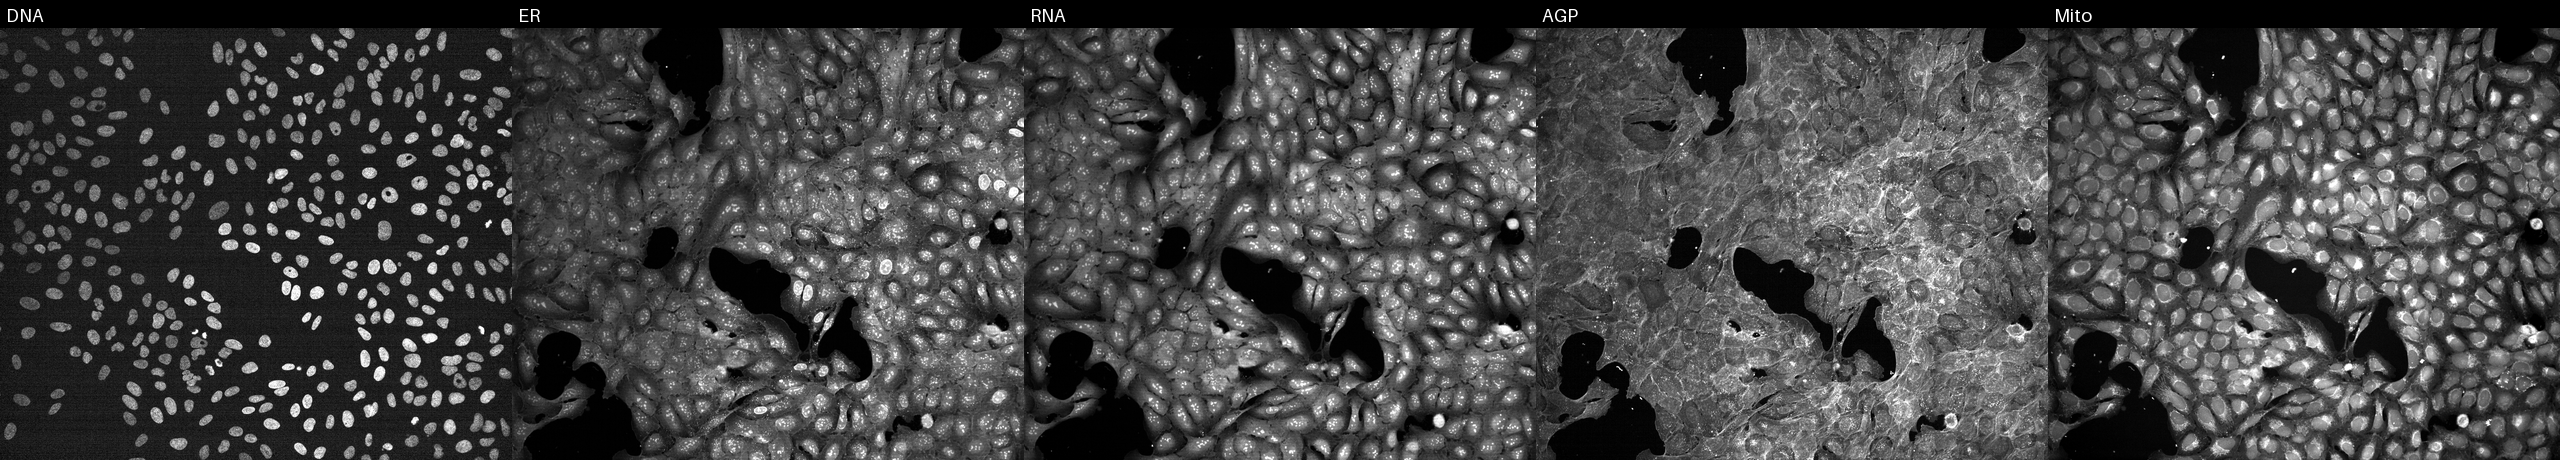
High-content fluorescence microscopy (Cell Painting). Cell line: U2OS. Perturbation: treated with a small-molecule compound (InChIKey XQYASZNUFDVMFH-UHFFFAOYSA-N). The five panels, left to right, show DNA, ER, RNA, AGP, and Mito.